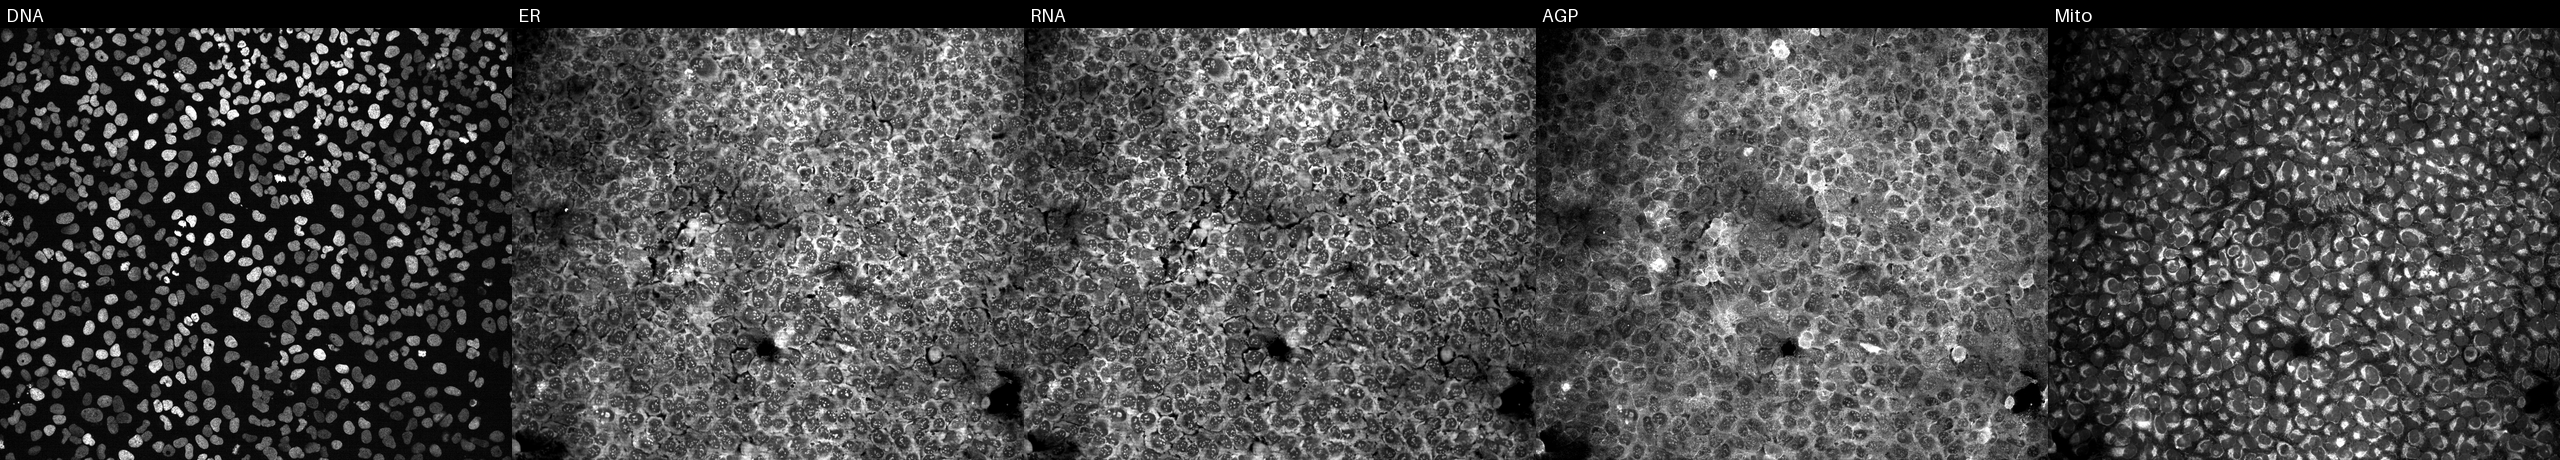
This image strip shows the five Cell Painting channels for a single field of U2OS cells exposed to DMSO alone as a negative control (JUMP id JCP2022_033924). Channels (left→right): Hoechst 33342, concanavalin A, SYTO 14, phalloidin and WGA, MitoTracker.